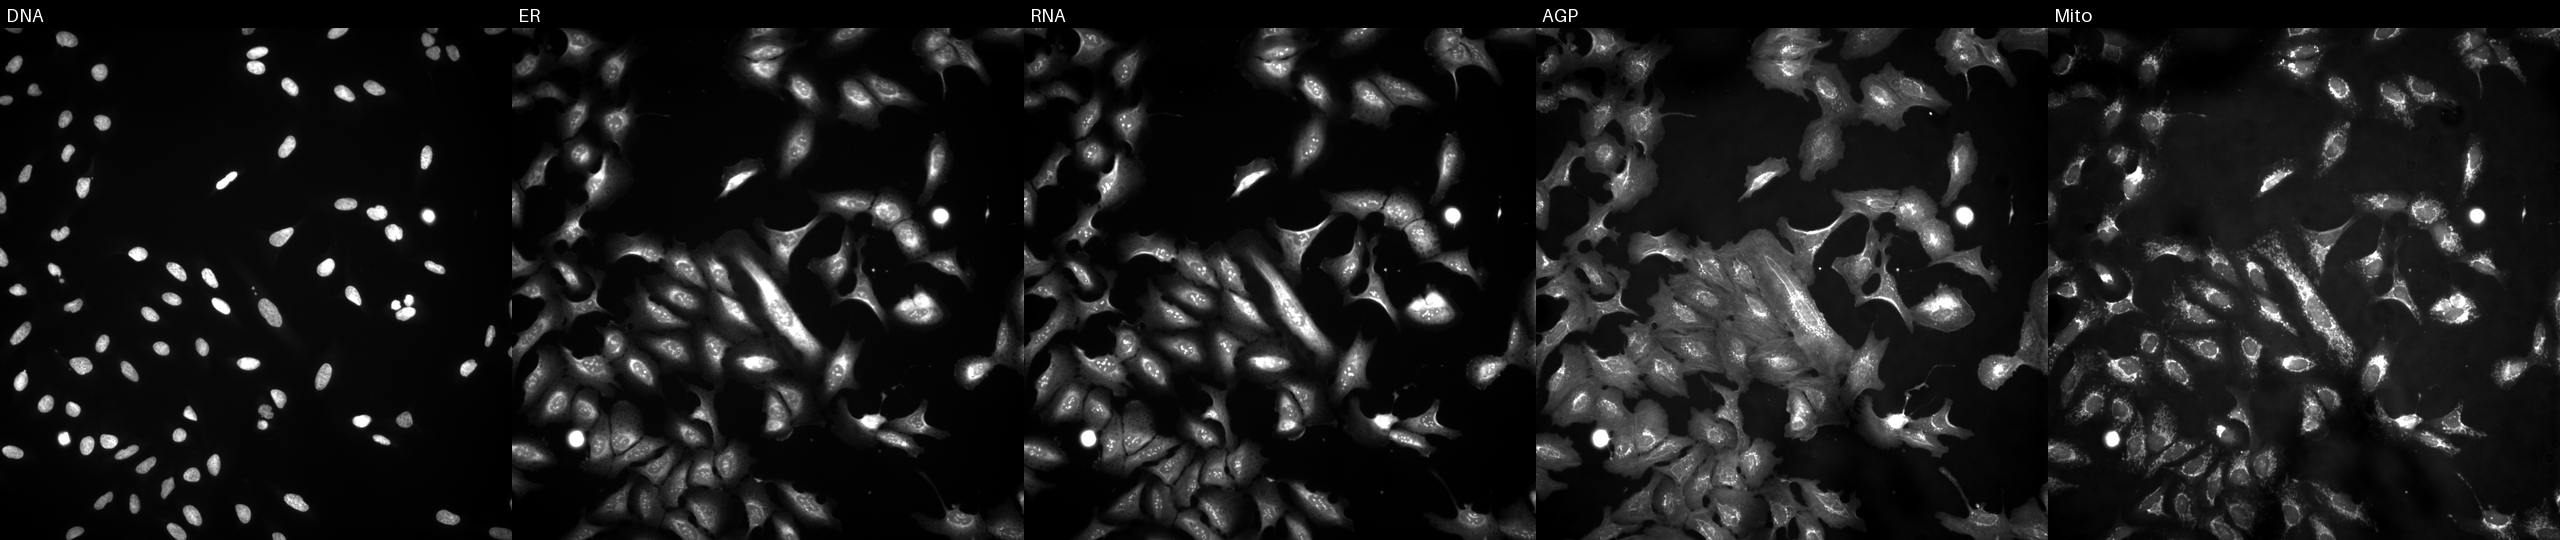
This image strip shows the five Cell Painting channels for a single field of U2OS cells overexpressing LXN via ORF transduction (JUMP id JCP2022_908098). From left to right: DNA, ER, RNA, AGP, and Mito.